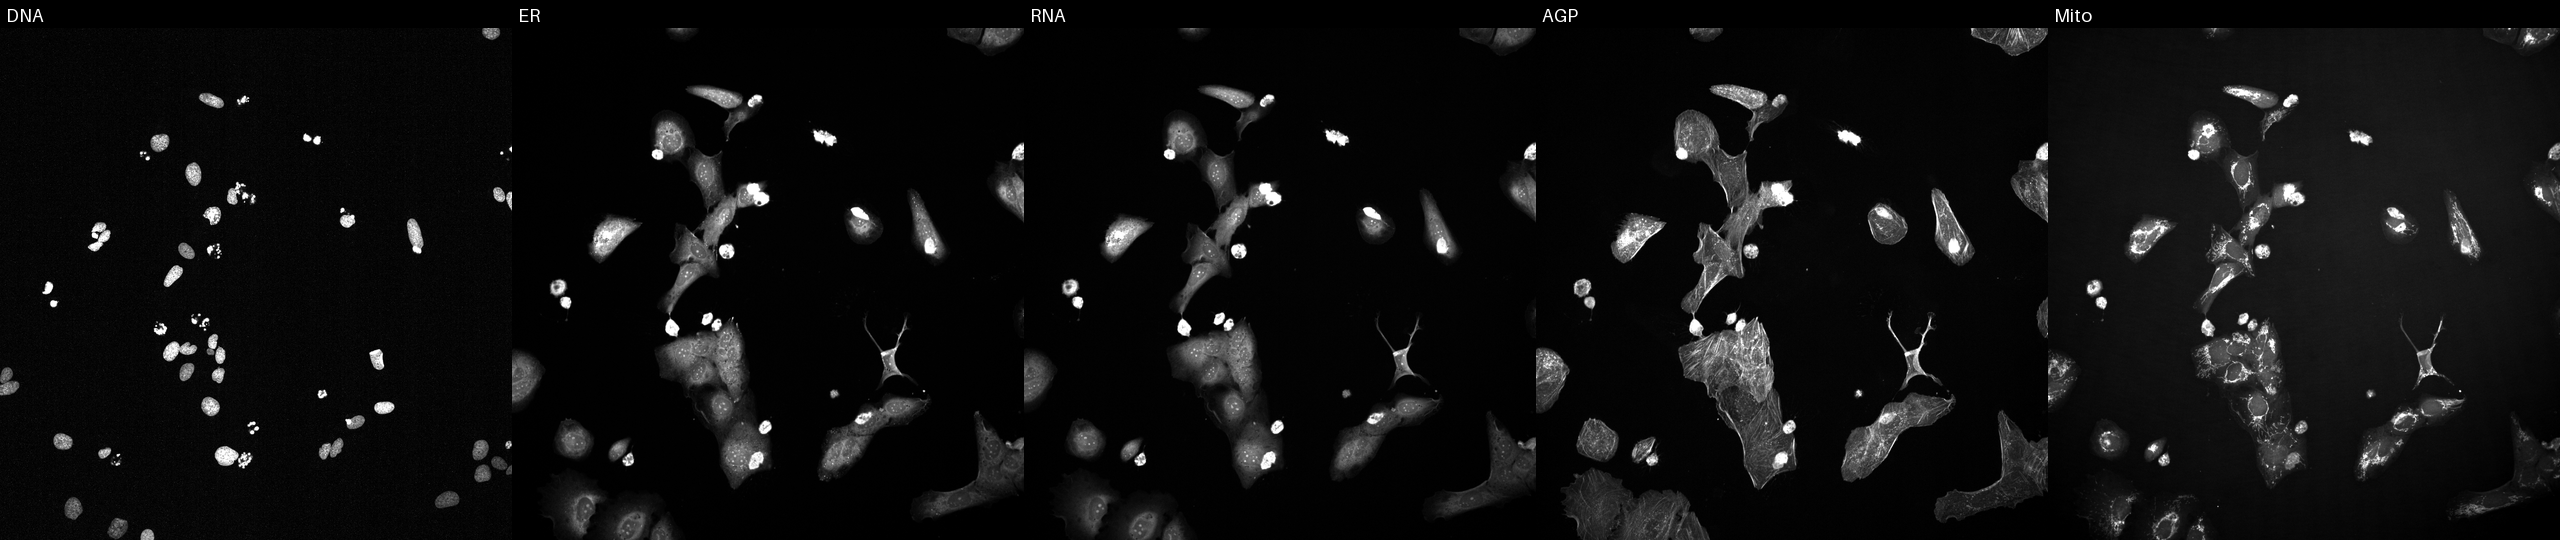
Five-channel Cell Painting image of U2OS cells treated with a small-molecule compound (InChIKey WSMQUUGTQYPVPD-UHFFFAOYSA-N) [SMILES: COc1cccc(-c2cc(F)ccc2C2Cc3[nH]c(=N)nc(C)c3C(=O)N2)n1]. Panels show, left to right, DNA, ER, RNA, AGP, and Mito.